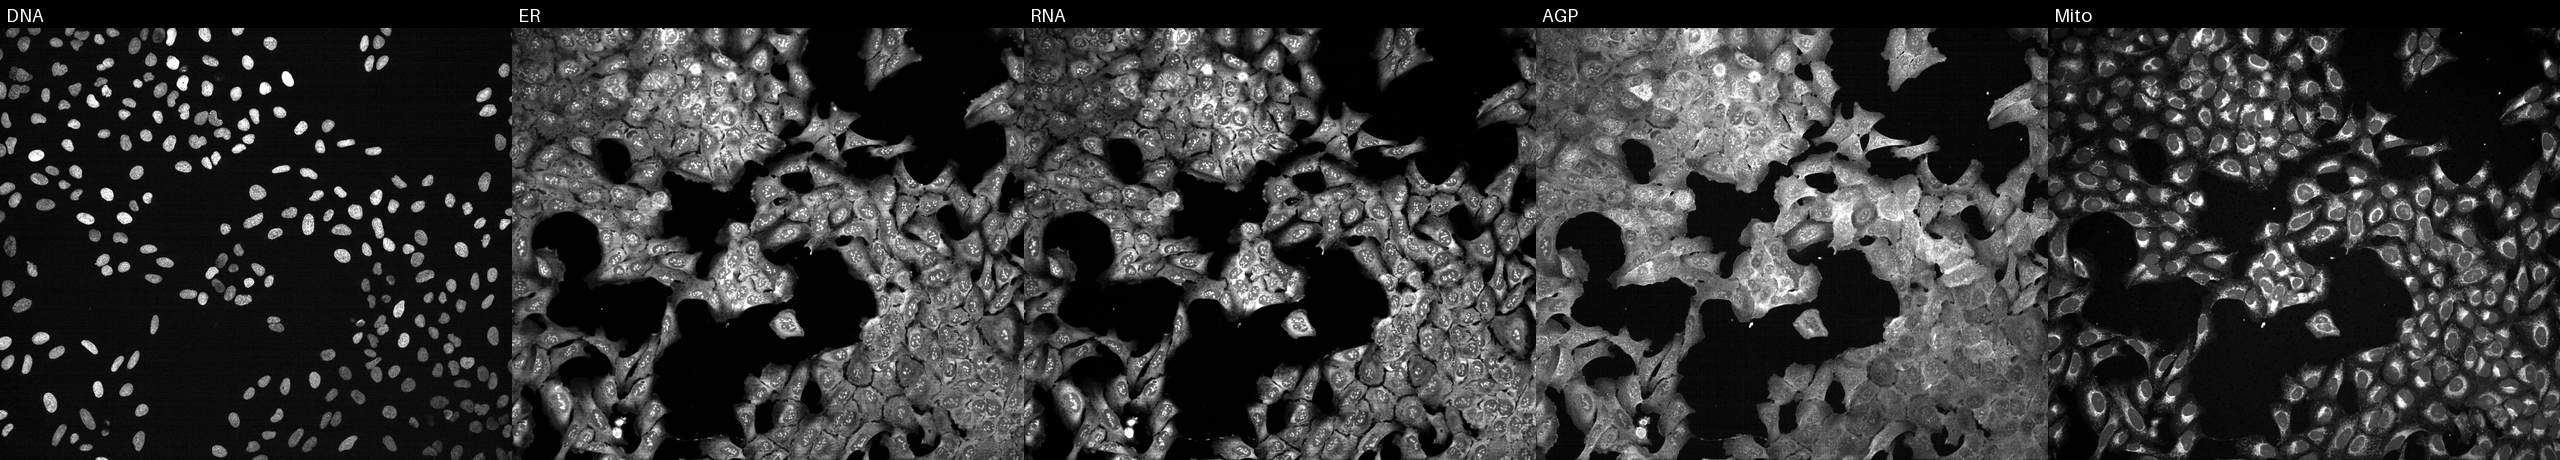
High-content fluorescence microscopy (Cell Painting). Cell line: U2OS. Perturbation: following CRISPR knockout of UNG. Channels (left→right): DNA (nuclei); ER (endoplasmic reticulum); RNA (nucleoli and cytoplasmic RNA); AGP (actin cytoskeleton, Golgi, and plasma membrane); Mito (mitochondria). Source 13, plate CP-CC9-R3-02, well L13.